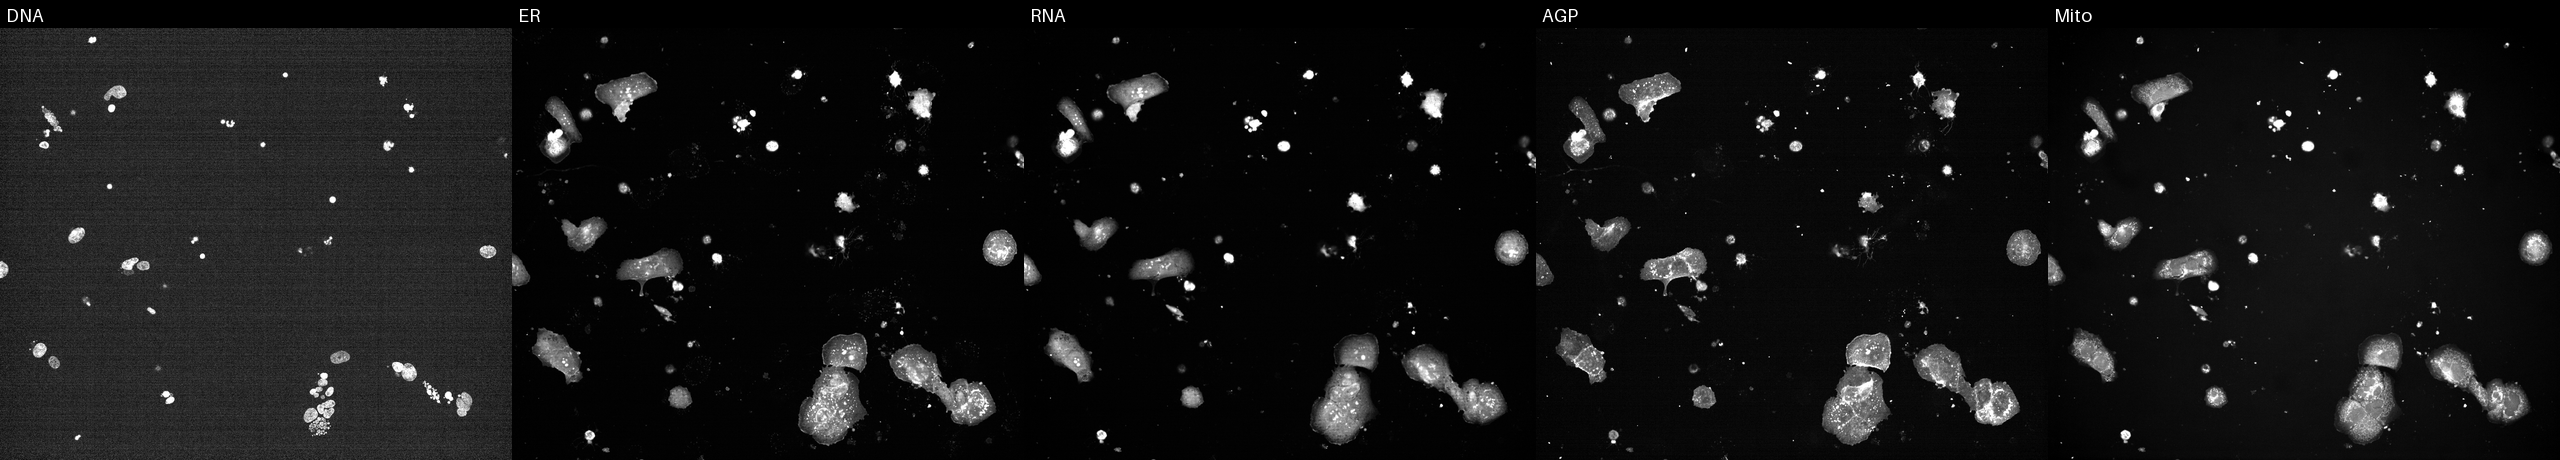
Panels show, left to right, DNA (nuclei); ER (endoplasmic reticulum); RNA (nucleoli and cytoplasmic RNA); AGP (actin cytoskeleton, Golgi, and plasma membrane); Mito (mitochondria). U2OS osteosarcoma cells perturbed with a small-molecule compound (InChIKey MTJHLONVHHPNSI-UHFFFAOYSA-N). Cell Painting assay, JUMP-CP dataset.